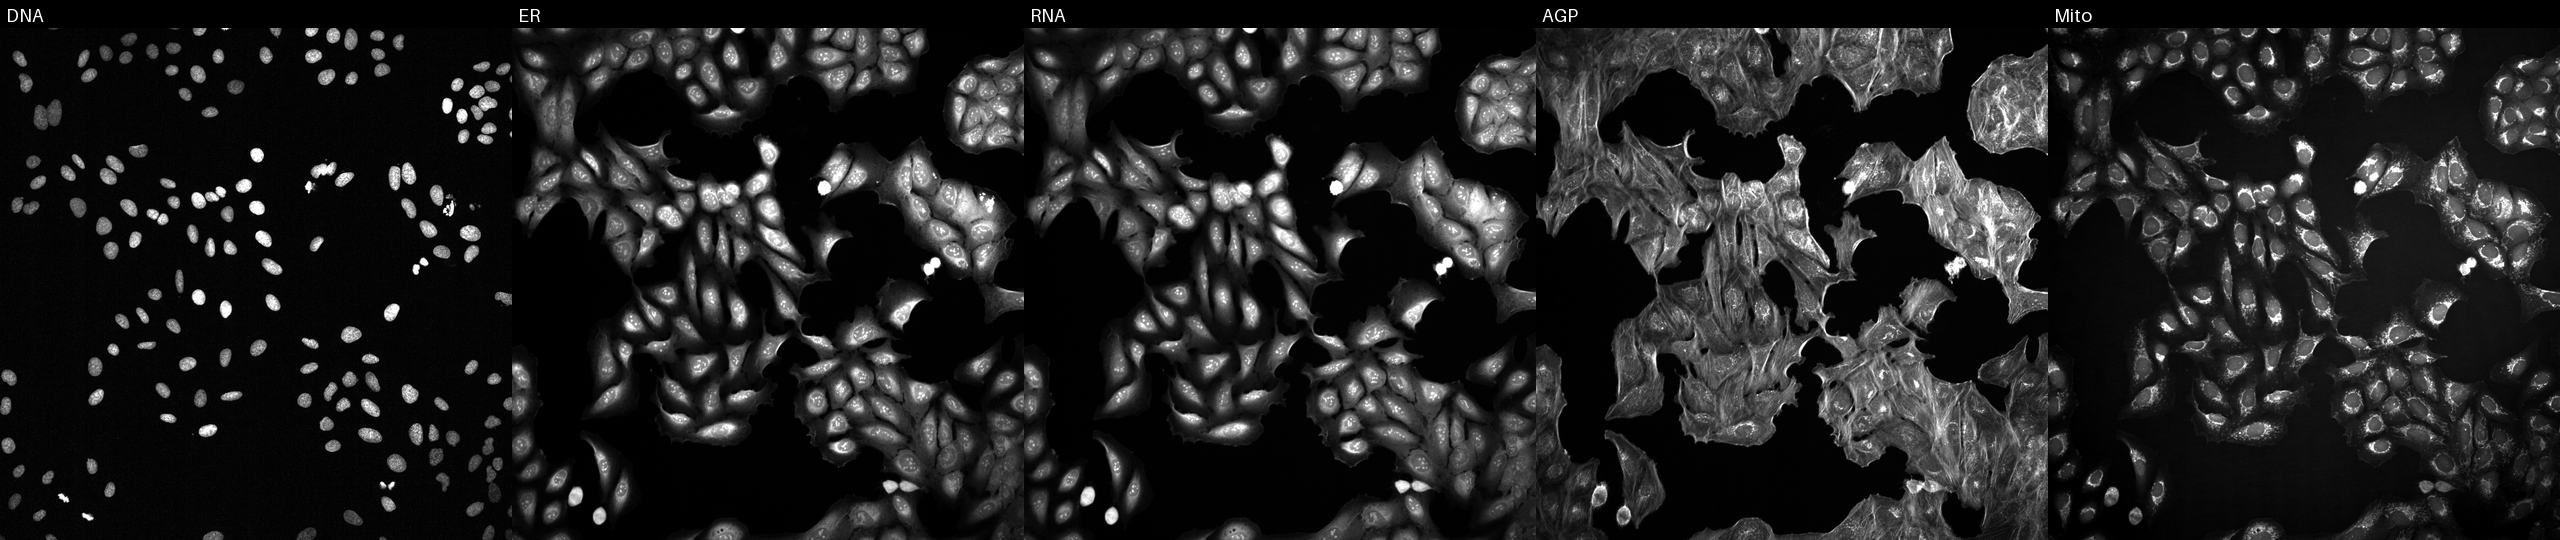
Five-channel Cell Painting image of U2OS cells treated with a small-molecule compound. Panels show, left to right, Hoechst 33342, concanavalin A, SYTO 14, phalloidin and WGA, MitoTracker.